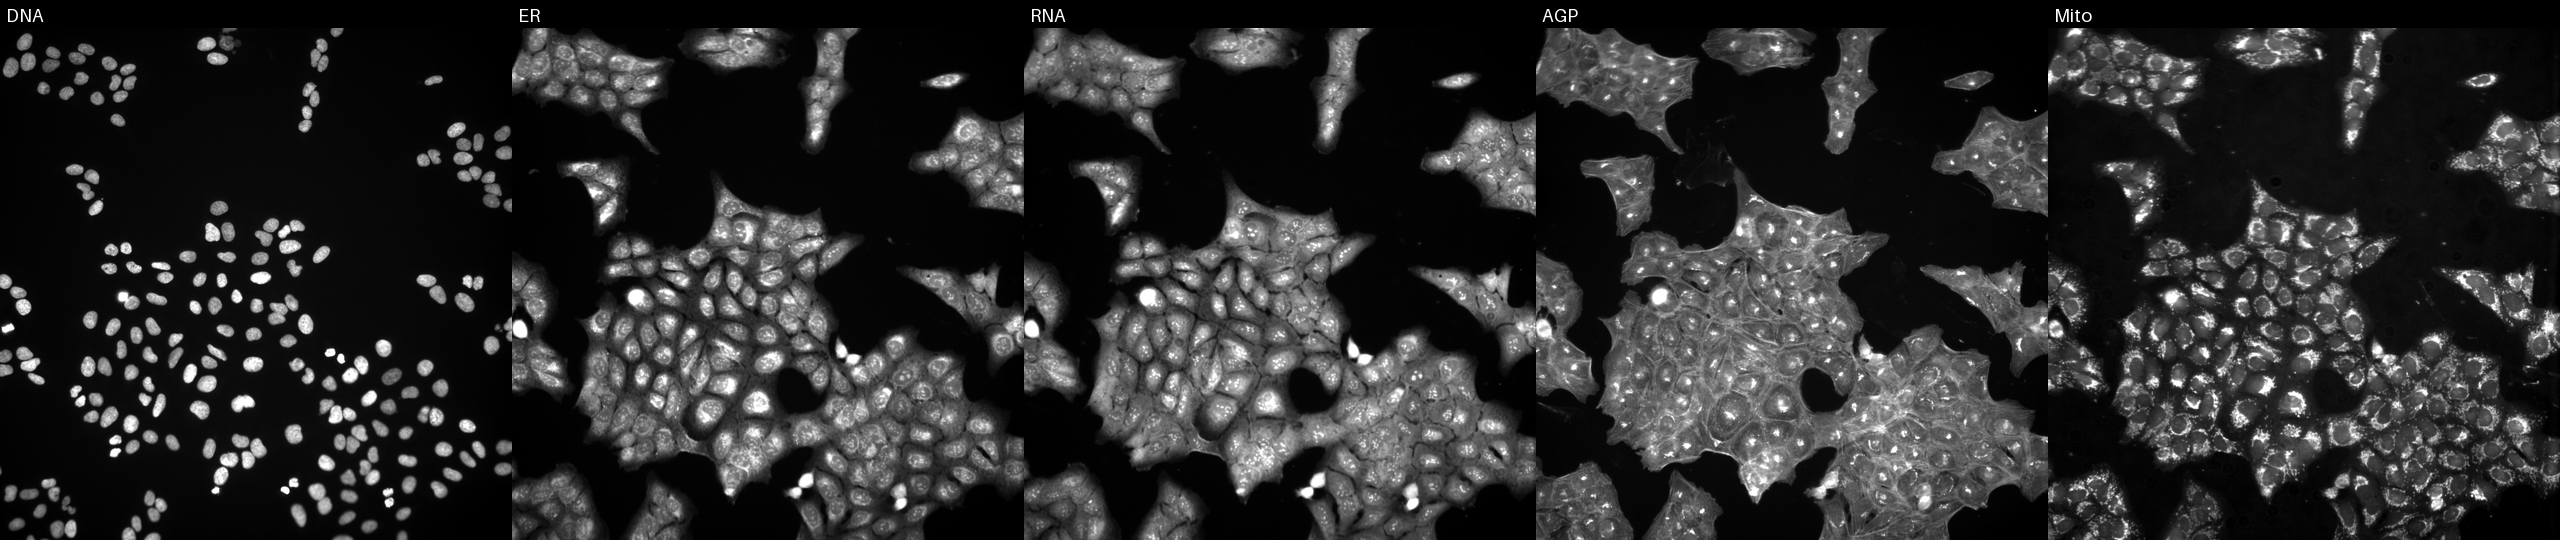
U2OS cells, Cell Painting assay, treated with a small-molecule compound (InChIKey LDIHKJYPSWGWOK-UHFFFAOYSA-N). Channels (left→right): DNA (nuclei); ER (endoplasmic reticulum); RNA (nucleoli and cytoplasmic RNA); AGP (actin cytoskeleton, Golgi, and plasma membrane); Mito (mitochondria). Each panel is percentile-stretched 16-bit fluorescence. Source 3, plate BR5867a3, well P10.